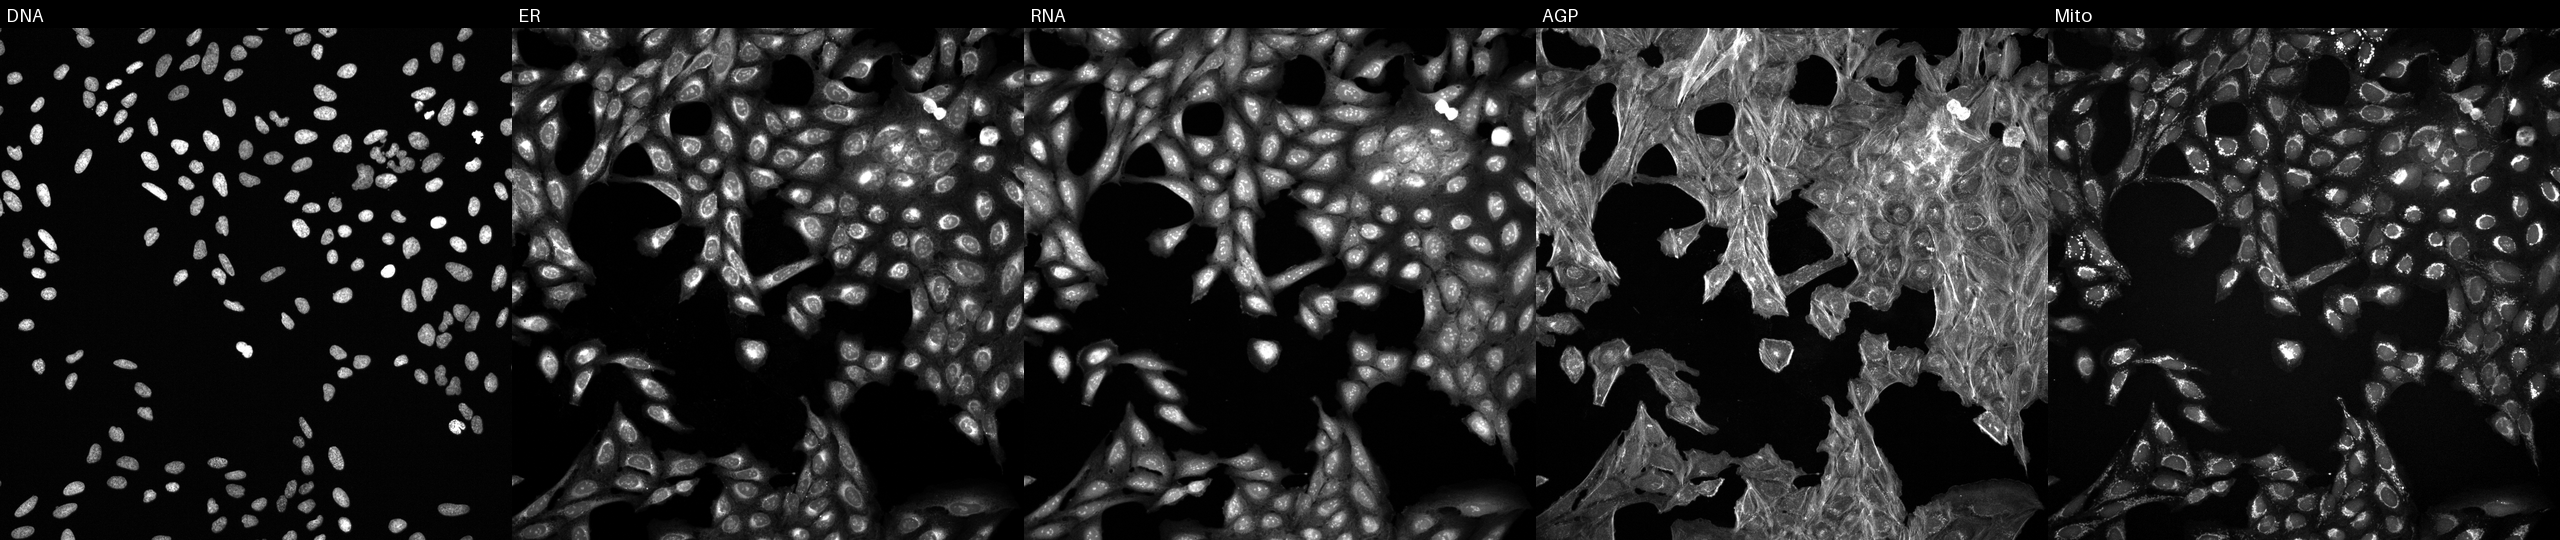
Channels (left→right): DNA (nuclei); ER (endoplasmic reticulum); RNA (nucleoli and cytoplasmic RNA); AGP (actin cytoskeleton, Golgi, and plasma membrane); Mito (mitochondria). U2OS osteosarcoma cells exposed to a small-molecule compound [SMILES: Cc1nn(C)cc1-c1cc(C(F)(F)F)n2nc(C(=O)N3CCCC3)cc2n1]. Cell Painting assay, JUMP-CP dataset.